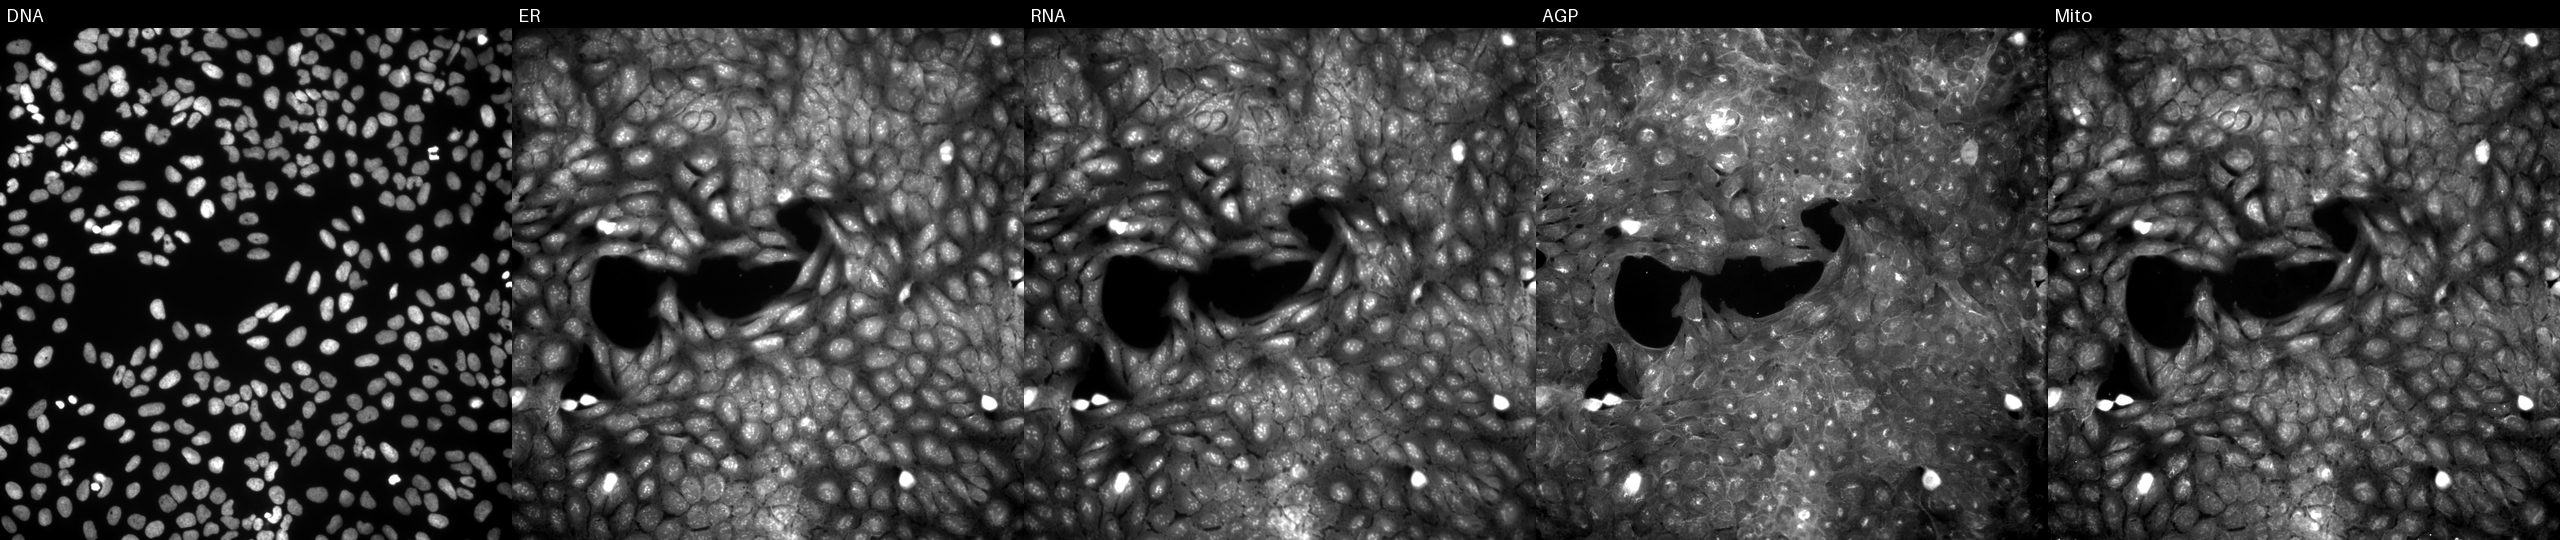
U2OS cells, Cell Painting assay, perturbed with a small-molecule compound (JUMP id JCP2022_044480). Panels show, left to right, Hoechst 33342, concanavalin A, SYTO 14, phalloidin and WGA, MitoTracker. Each panel is percentile-stretched 16-bit fluorescence. Source 9, plate GR00003382, well Q31.